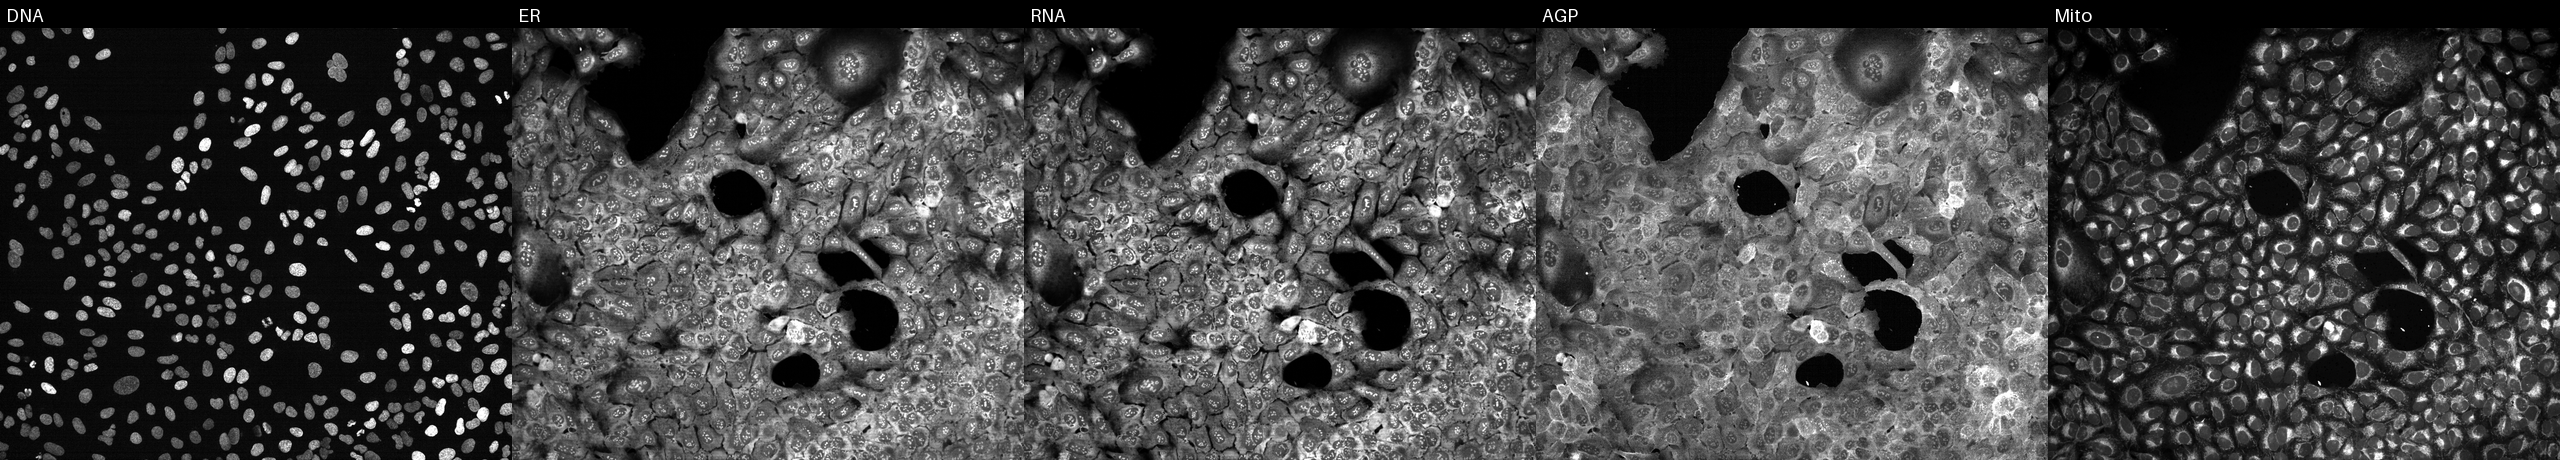
High-content fluorescence microscopy (Cell Painting). Cell line: U2OS. Perturbation: with PLA2G1B knocked out by CRISPR. From left to right: DNA, ER, RNA, AGP, and Mito. Source 13, plate CP-CC9-R3-02, well I05.